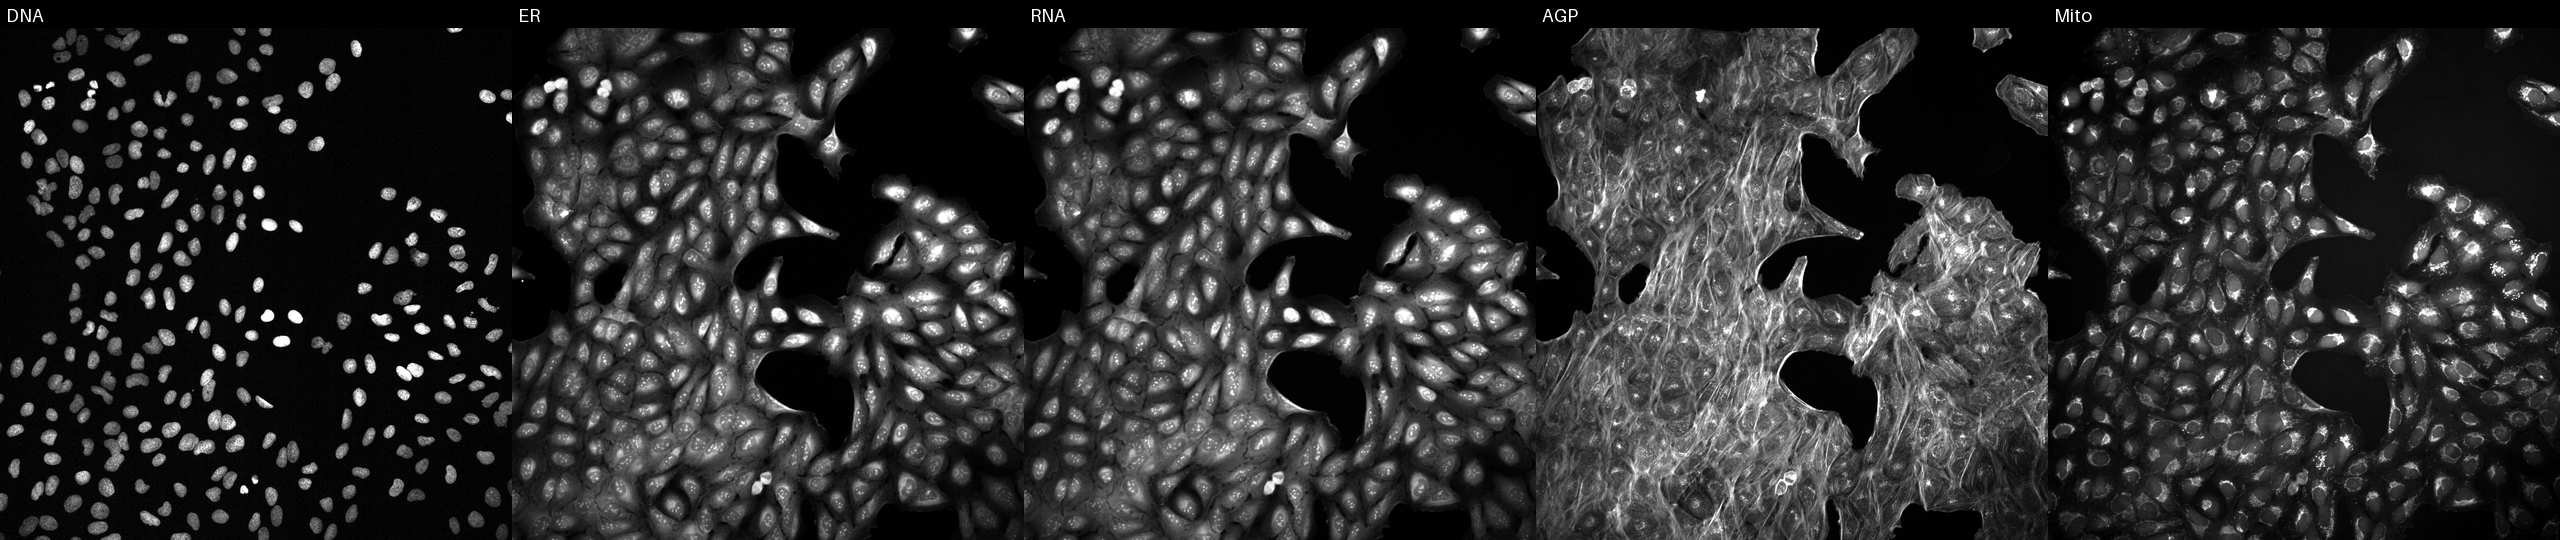
Five-channel Cell Painting image of U2OS cells with an unidentified perturbation (not annotated in JUMP metadata). Panels show, left to right, DNA (nuclei); ER (endoplasmic reticulum); RNA (nucleoli and cytoplasmic RNA); AGP (actin cytoskeleton, Golgi, and plasma membrane); Mito (mitochondria).